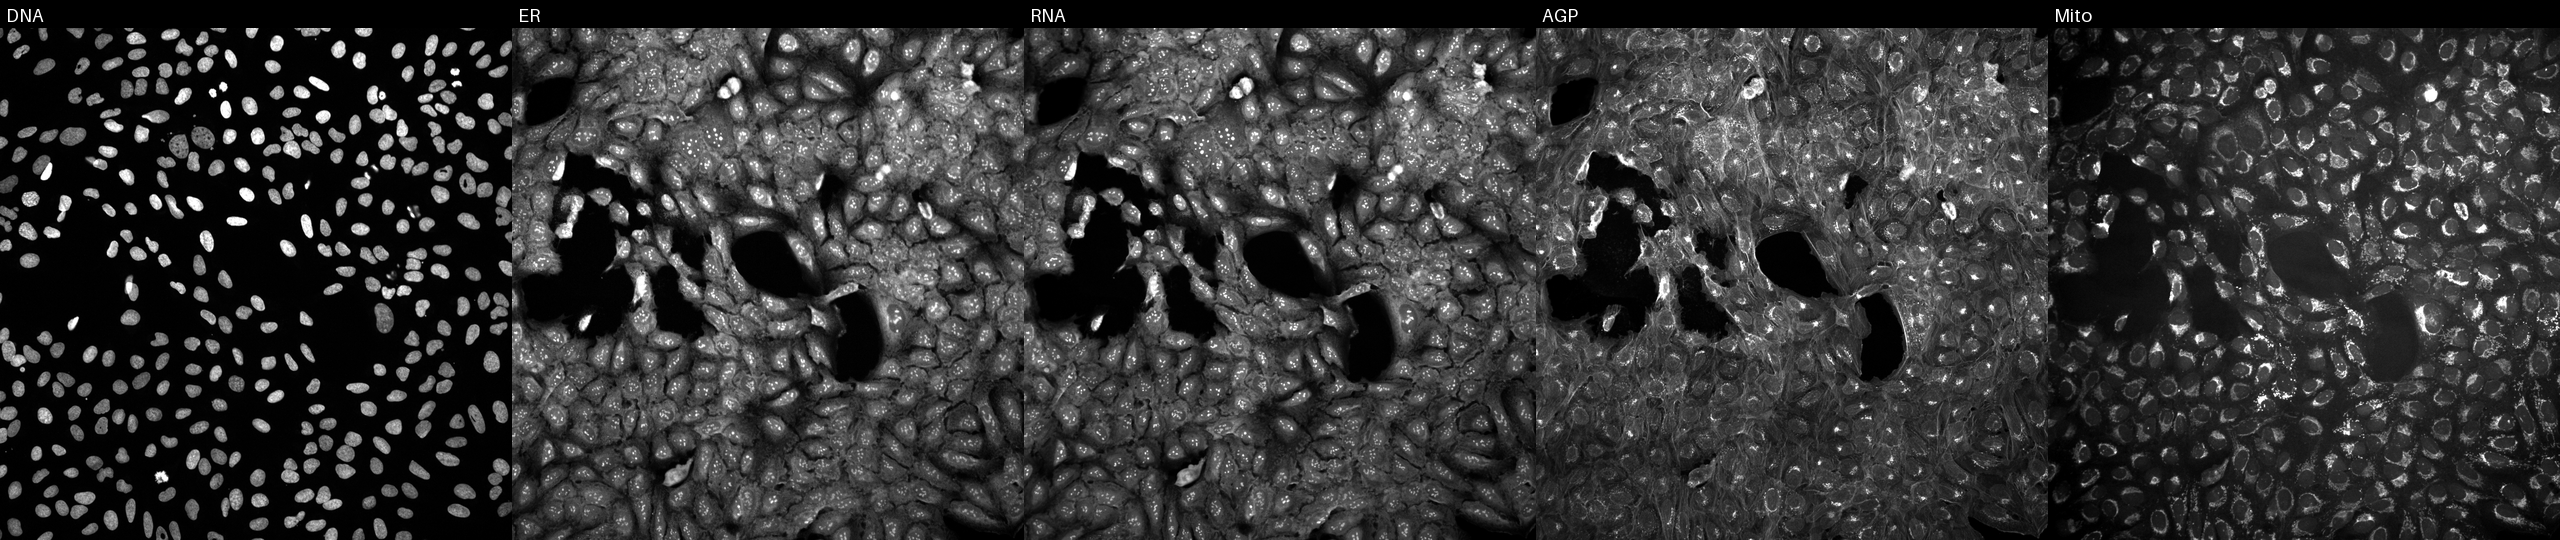
Five-channel Cell Painting image of U2OS cells treated with a small-molecule compound (JUMP id JCP2022_104476). Panels show, left to right, DNA (nuclei); ER (endoplasmic reticulum); RNA (nucleoli and cytoplasmic RNA); AGP (actin cytoskeleton, Golgi, and plasma membrane); Mito (mitochondria). Source 10, plate Dest210531-152149, well M08.